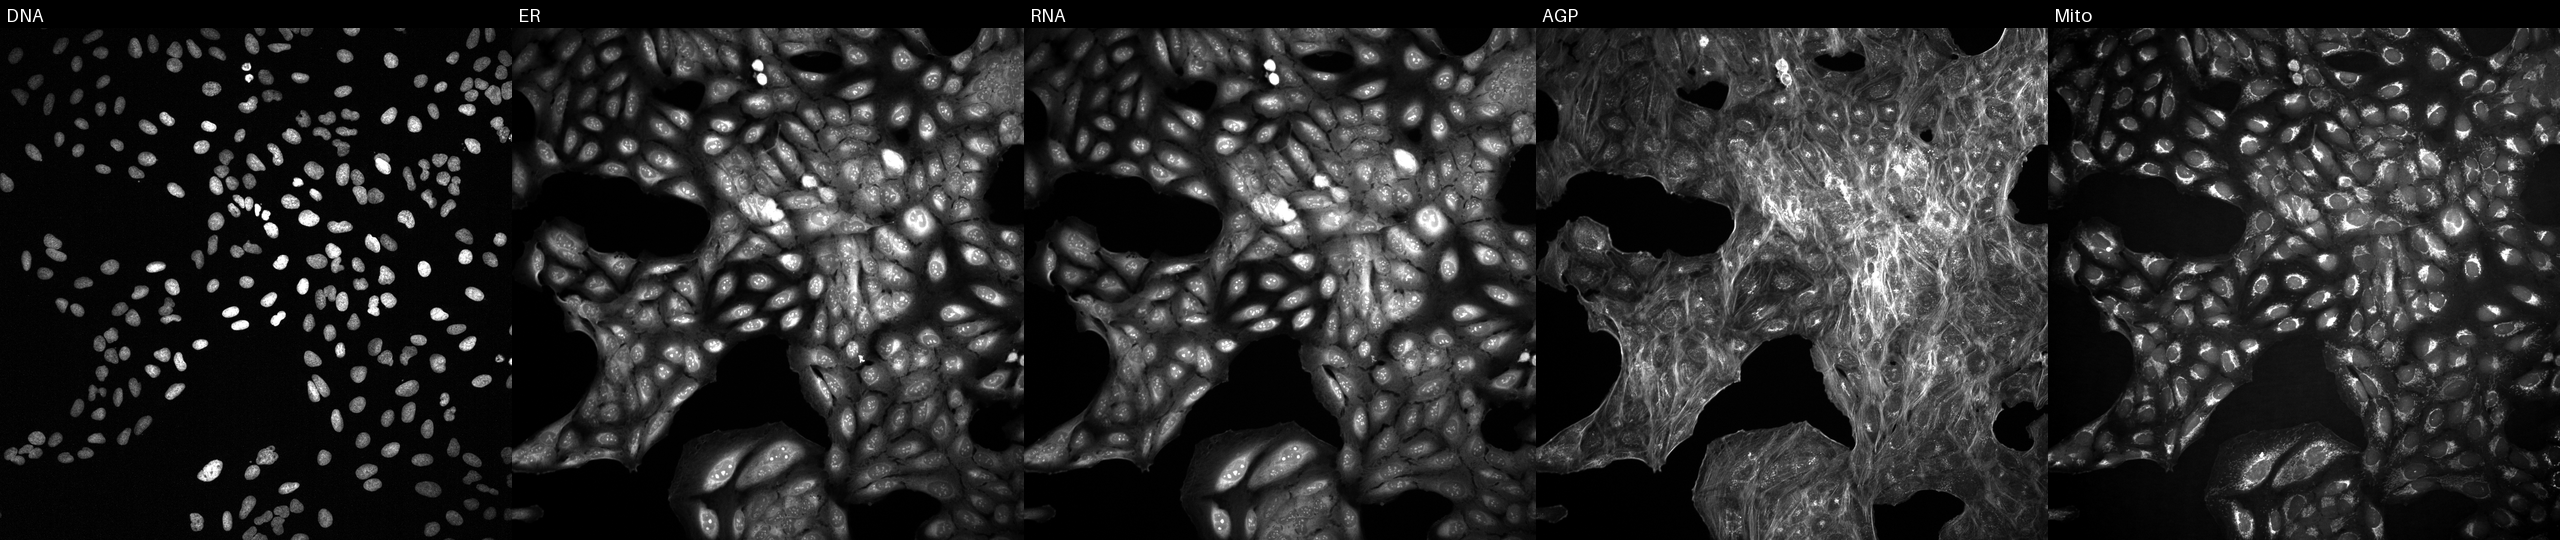
Panels show, left to right, DNA, ER, RNA, AGP, and Mito. U2OS osteosarcoma cells treated with a small-molecule compound (InChIKey OPPDDQHQRUDQQH-UHFFFAOYSA-N) (JUMP id JCP2022_065328). Cell Painting assay, JUMP-CP dataset.